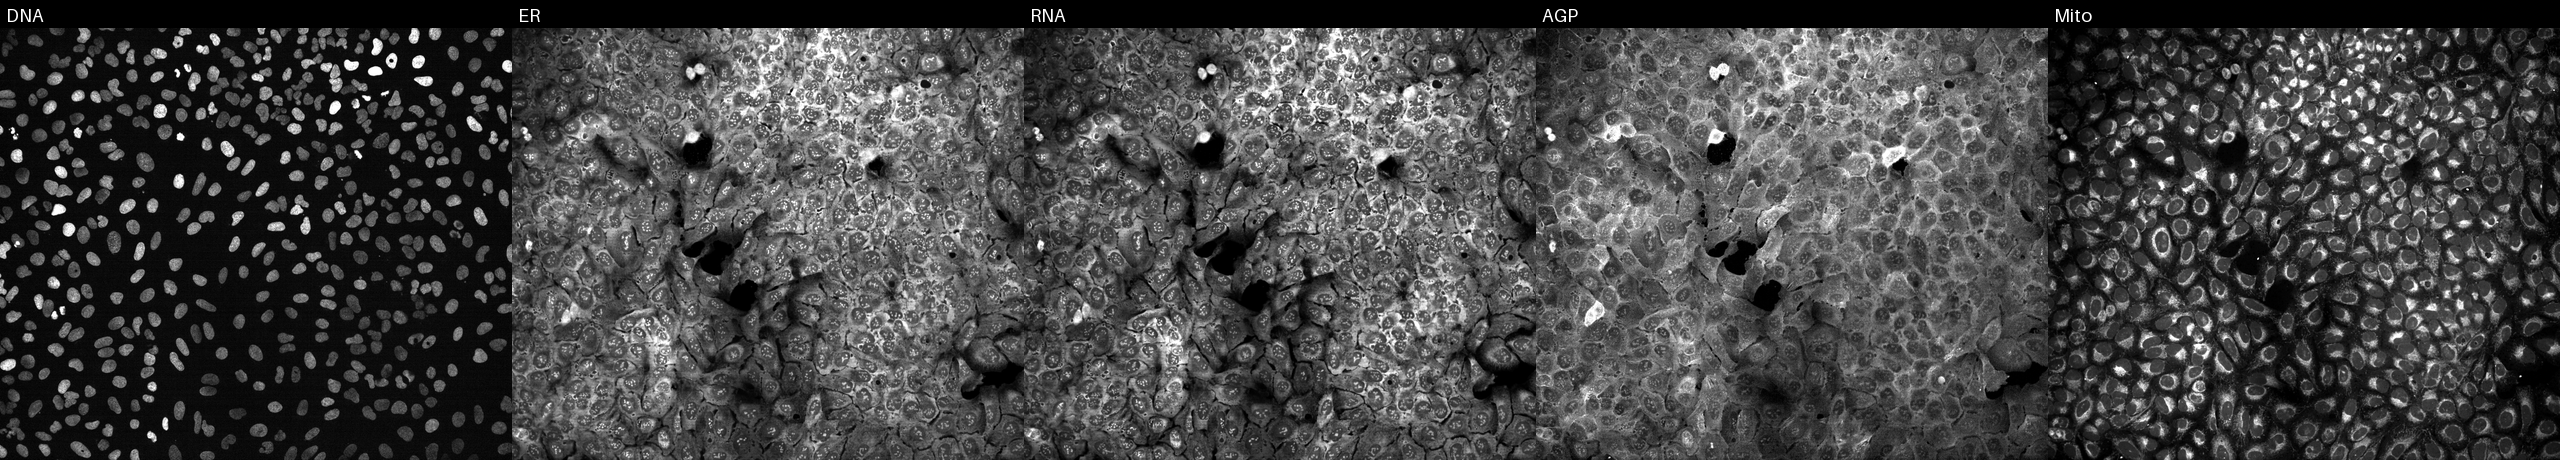
This image strip shows the five Cell Painting channels for a single field of U2OS cells with ST8SIA5 knocked out by CRISPR (JUMP id JCP2022_806815). The five panels, left to right, show DNA (nuclei); ER (endoplasmic reticulum); RNA (nucleoli and cytoplasmic RNA); AGP (actin cytoskeleton, Golgi, and plasma membrane); Mito (mitochondria).